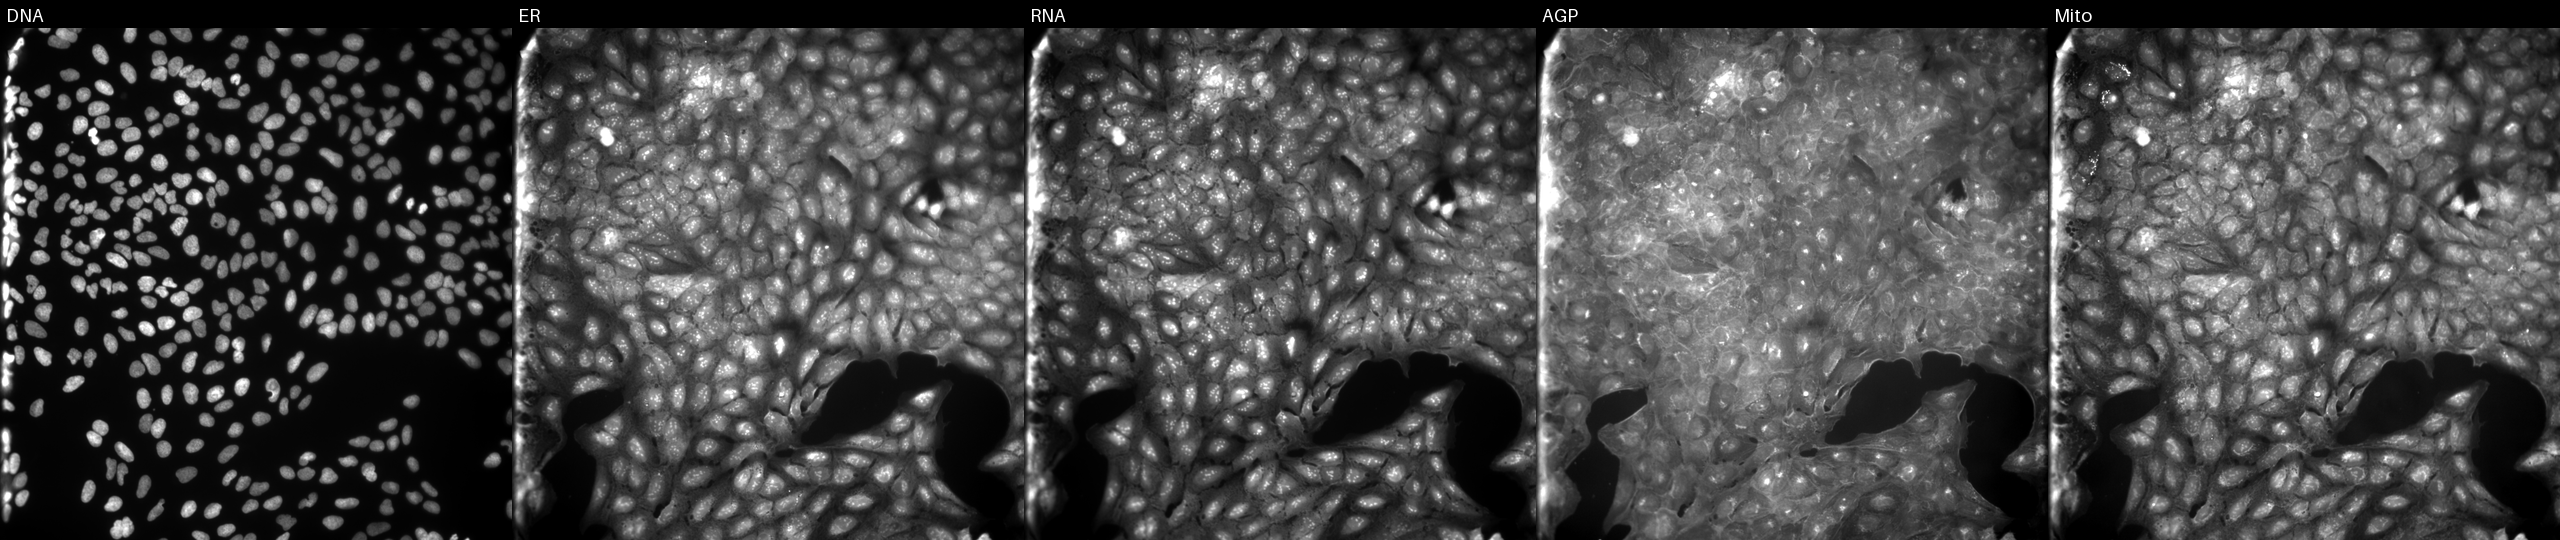
JUMP Cell Painting — COMPOUND plate. U2OS cells exposed to a small-molecule compound (InChIKey XABDOZJHSHZYRJ-UHFFFAOYSA-N) [SMILES: CC(C)(C)c1ccc(C=CC(=O)N2CCOCC2)cc1]. Channels (left→right): DNA, ER, RNA, AGP, and Mito.